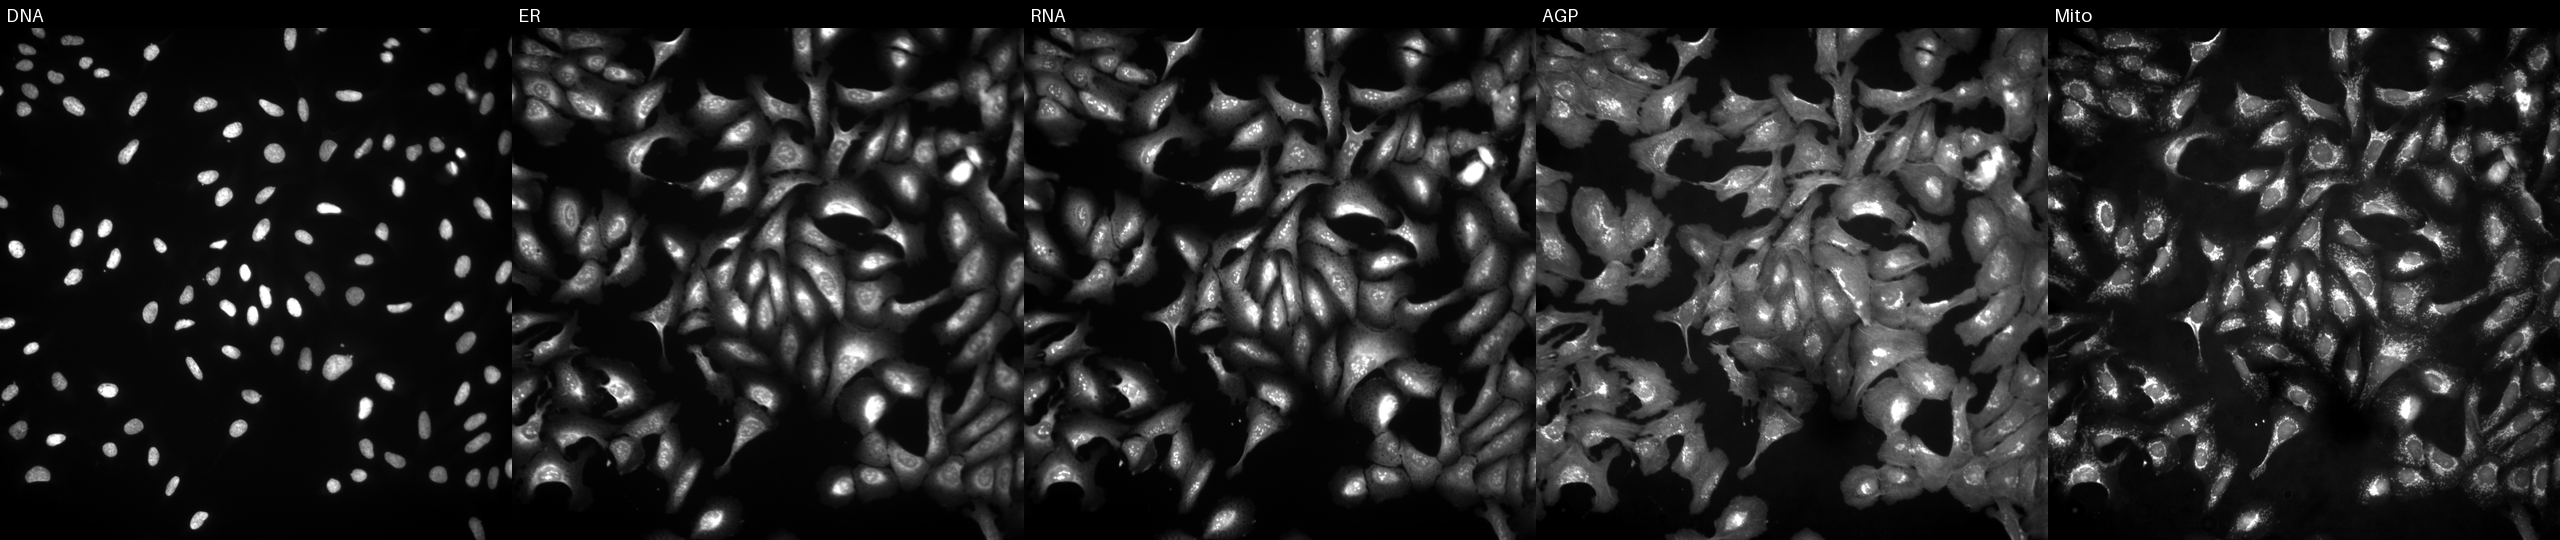
U2OS cells, Cell Painting assay, transduced with an ORF construct for NXT2 (JUMP id JCP2022_903457). Panels show, left to right, DNA (nuclei); ER (endoplasmic reticulum); RNA (nucleoli and cytoplasmic RNA); AGP (actin cytoskeleton, Golgi, and plasma membrane); Mito (mitochondria). Each panel is percentile-stretched 16-bit fluorescence.